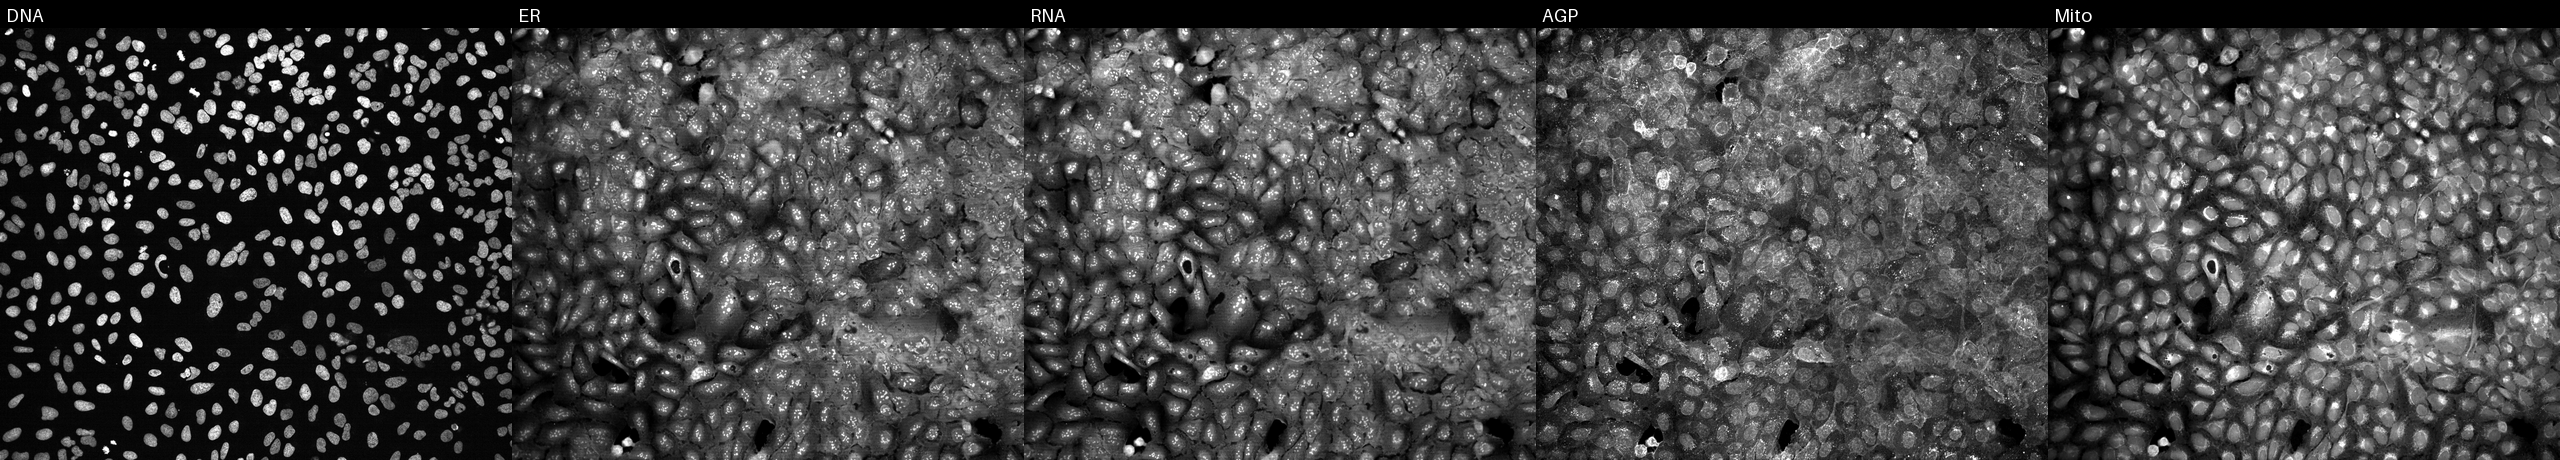
From left to right: DNA (nuclei); ER (endoplasmic reticulum); RNA (nucleoli and cytoplasmic RNA); AGP (actin cytoskeleton, Golgi, and plasma membrane); Mito (mitochondria). U2OS osteosarcoma cells CRISPR-edited to disrupt OSBPL1A (JUMP id JCP2022_804815). Cell Painting assay, JUMP-CP dataset.